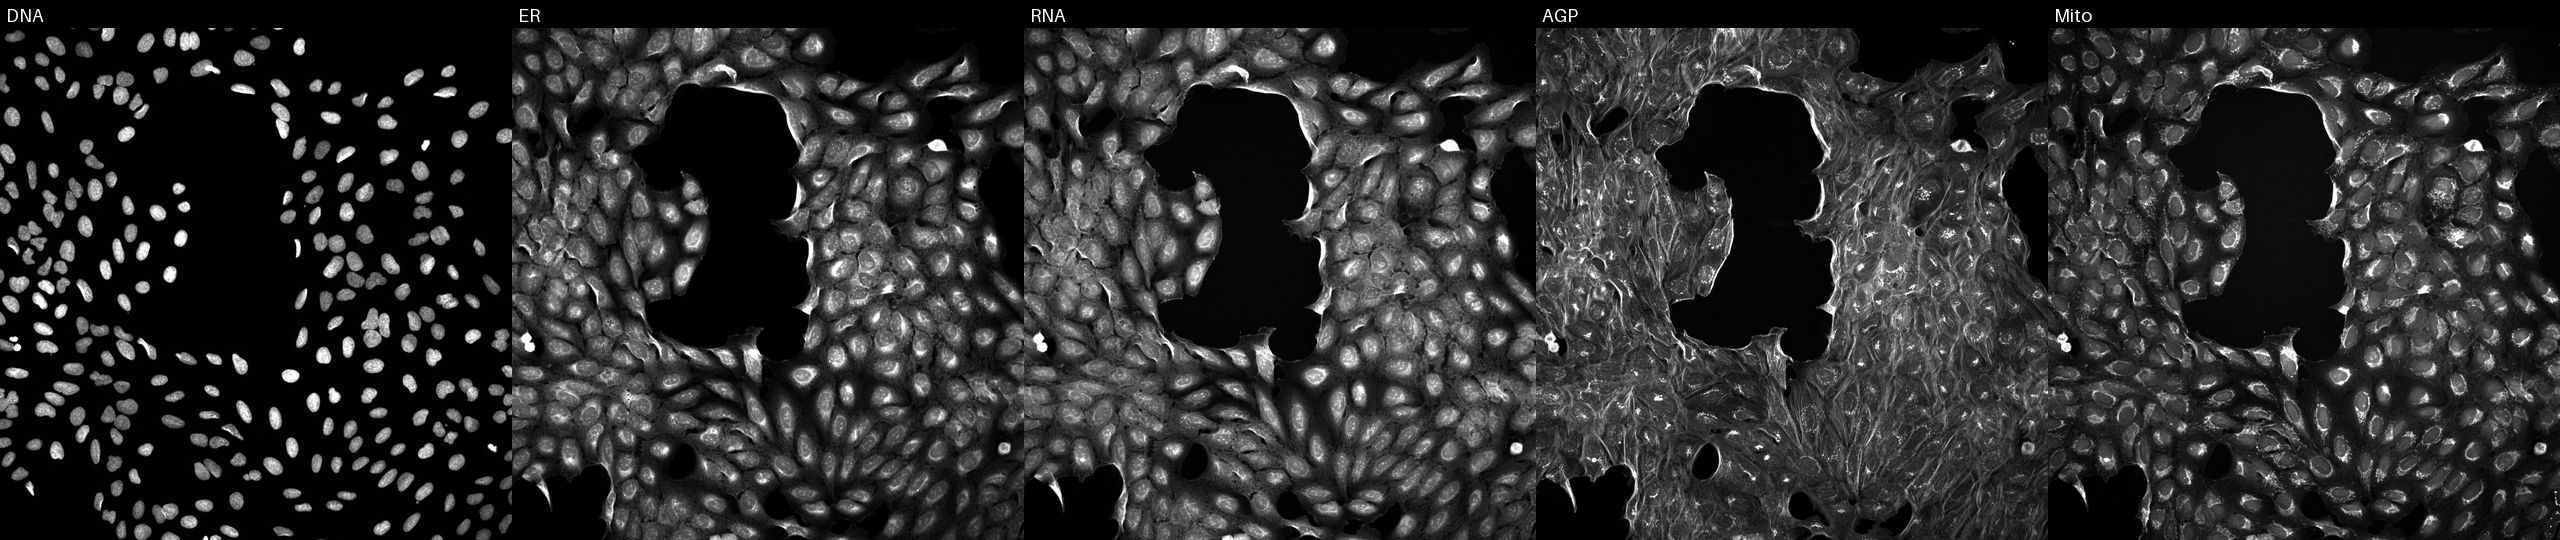
This image strip shows the five Cell Painting channels for a single field of U2OS cells exposed to a small-molecule compound. Channels (left→right): DNA, ER, RNA, AGP, and Mito.